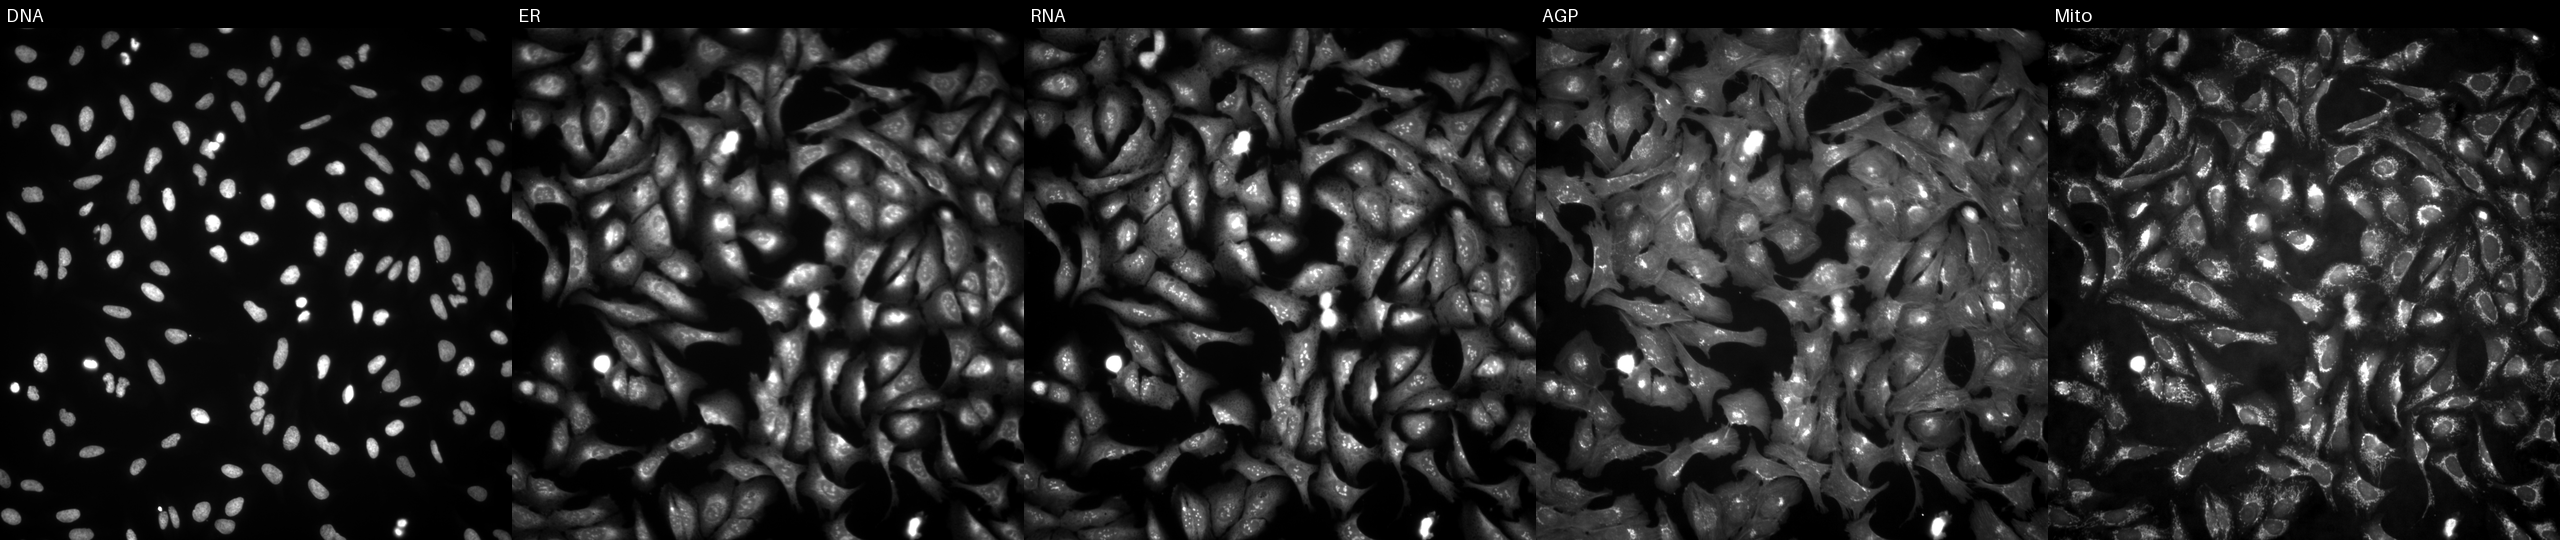
Channels (left→right): Hoechst 33342, concanavalin A, SYTO 14, phalloidin and WGA, MitoTracker. U2OS osteosarcoma cells overexpressing LBX2-AS1 via ORF transduction. Cell Painting assay, JUMP-CP dataset.